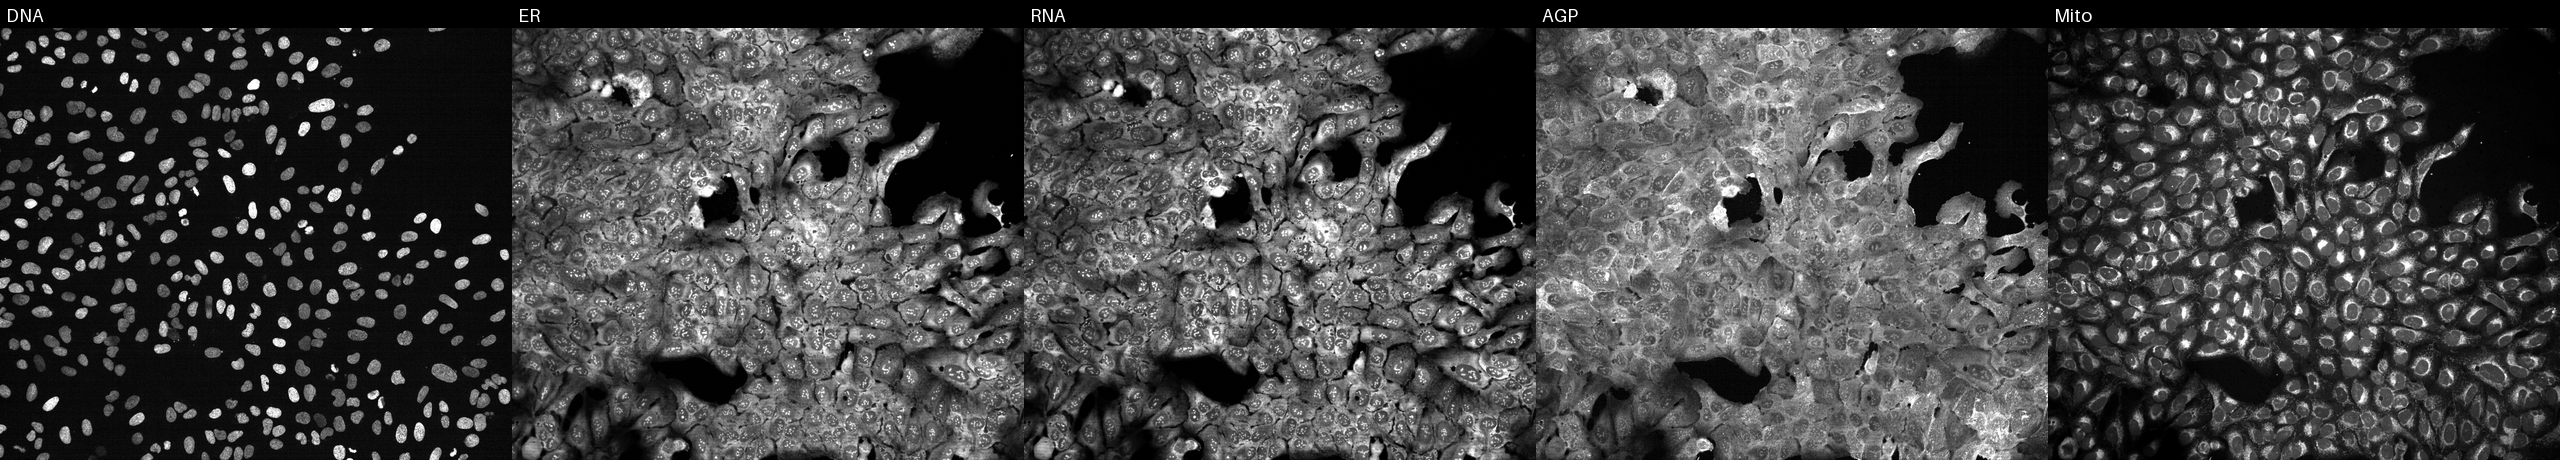
Panels show, left to right, DNA, ER, RNA, AGP, and Mito. U2OS osteosarcoma cells CRISPR-edited to disrupt ARSA (JUMP id JCP2022_800598). Cell Painting assay, JUMP-CP dataset. Source 13, plate CP-CC9-R3-02, well G14.